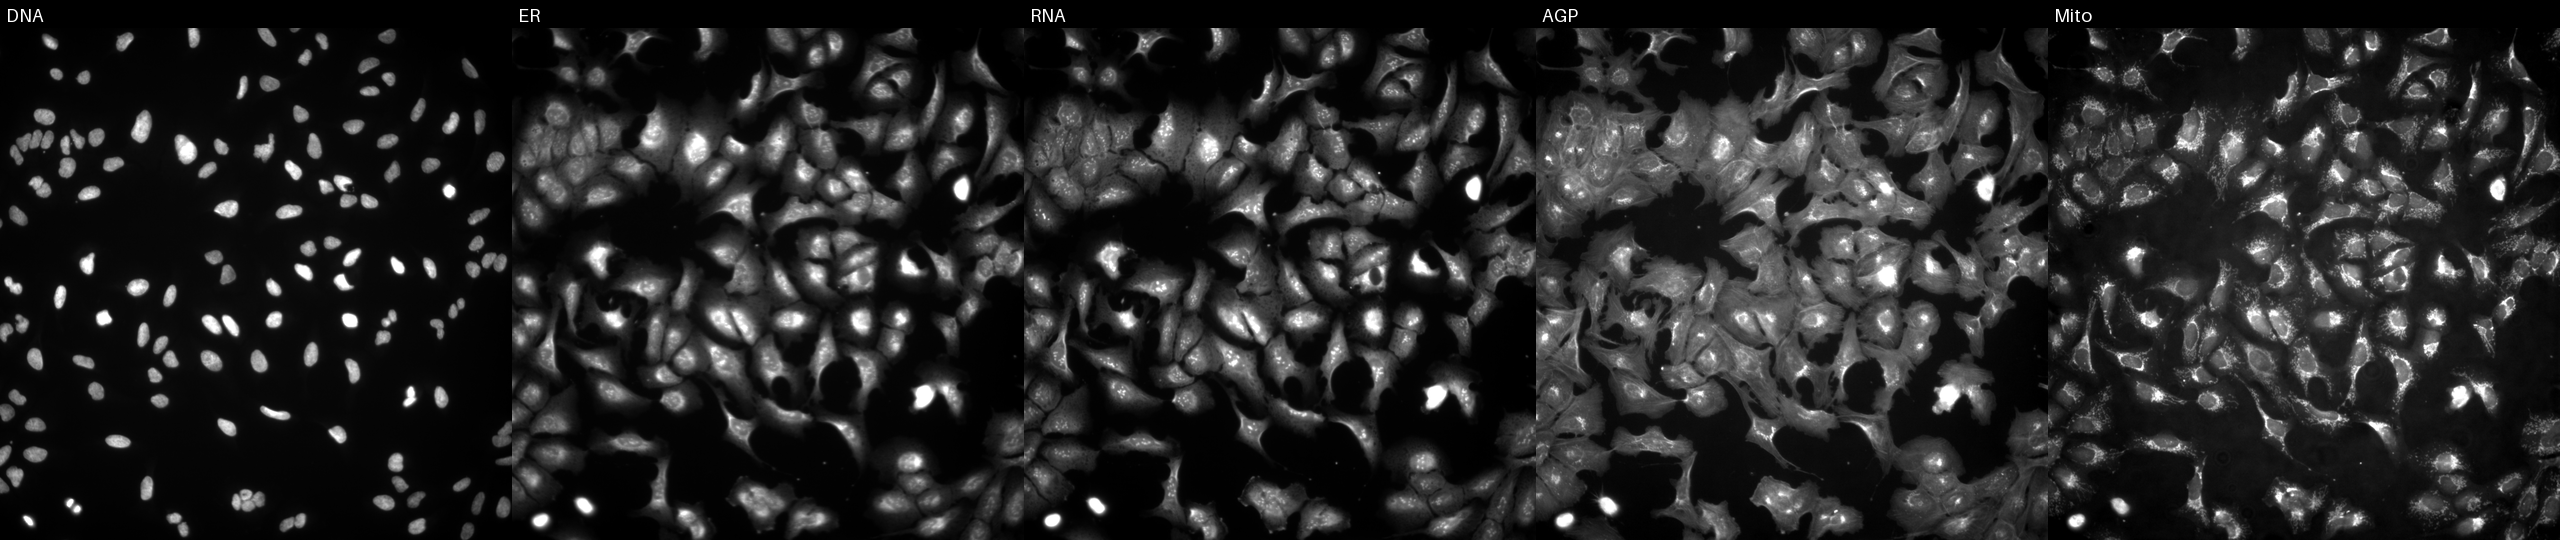
High-content fluorescence microscopy (Cell Painting). Cell line: U2OS. Perturbation: overexpressing SLN via ORF transduction (JUMP id JCP2022_910390). From left to right: DNA, ER, RNA, AGP, and Mito.